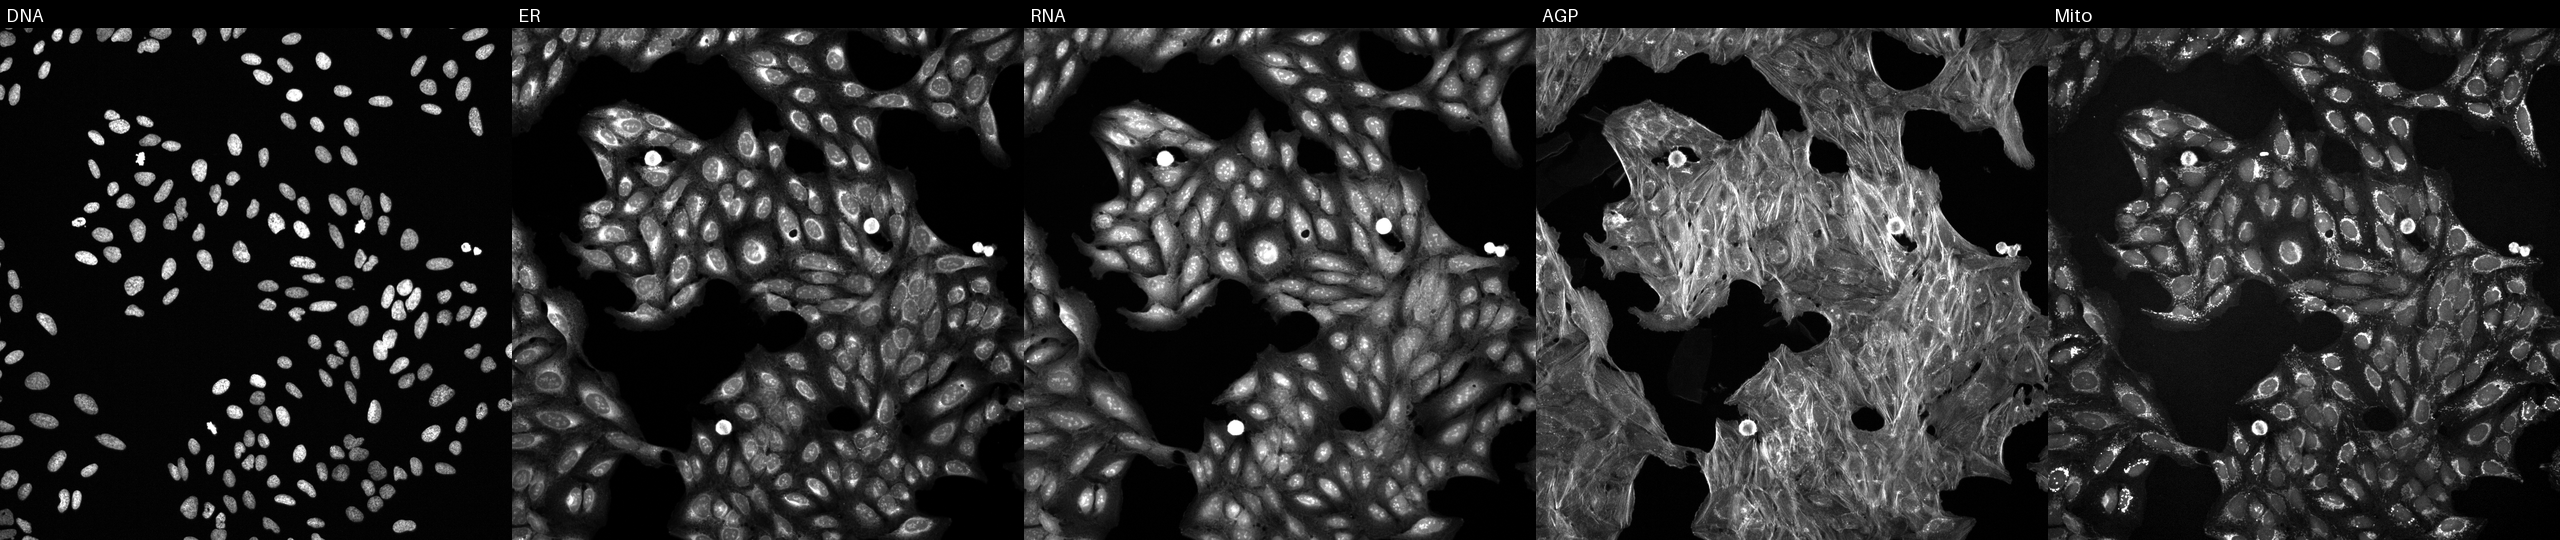
High-content fluorescence microscopy (Cell Painting). Cell line: U2OS. Perturbation: treated with a small-molecule compound (InChIKey QHKYPYXTTXKZST-UHFFFAOYSA-N) (JUMP id JCP2022_073458). Channels (left→right): DNA (nuclei); ER (endoplasmic reticulum); RNA (nucleoli and cytoplasmic RNA); AGP (actin cytoskeleton, Golgi, and plasma membrane); Mito (mitochondria).